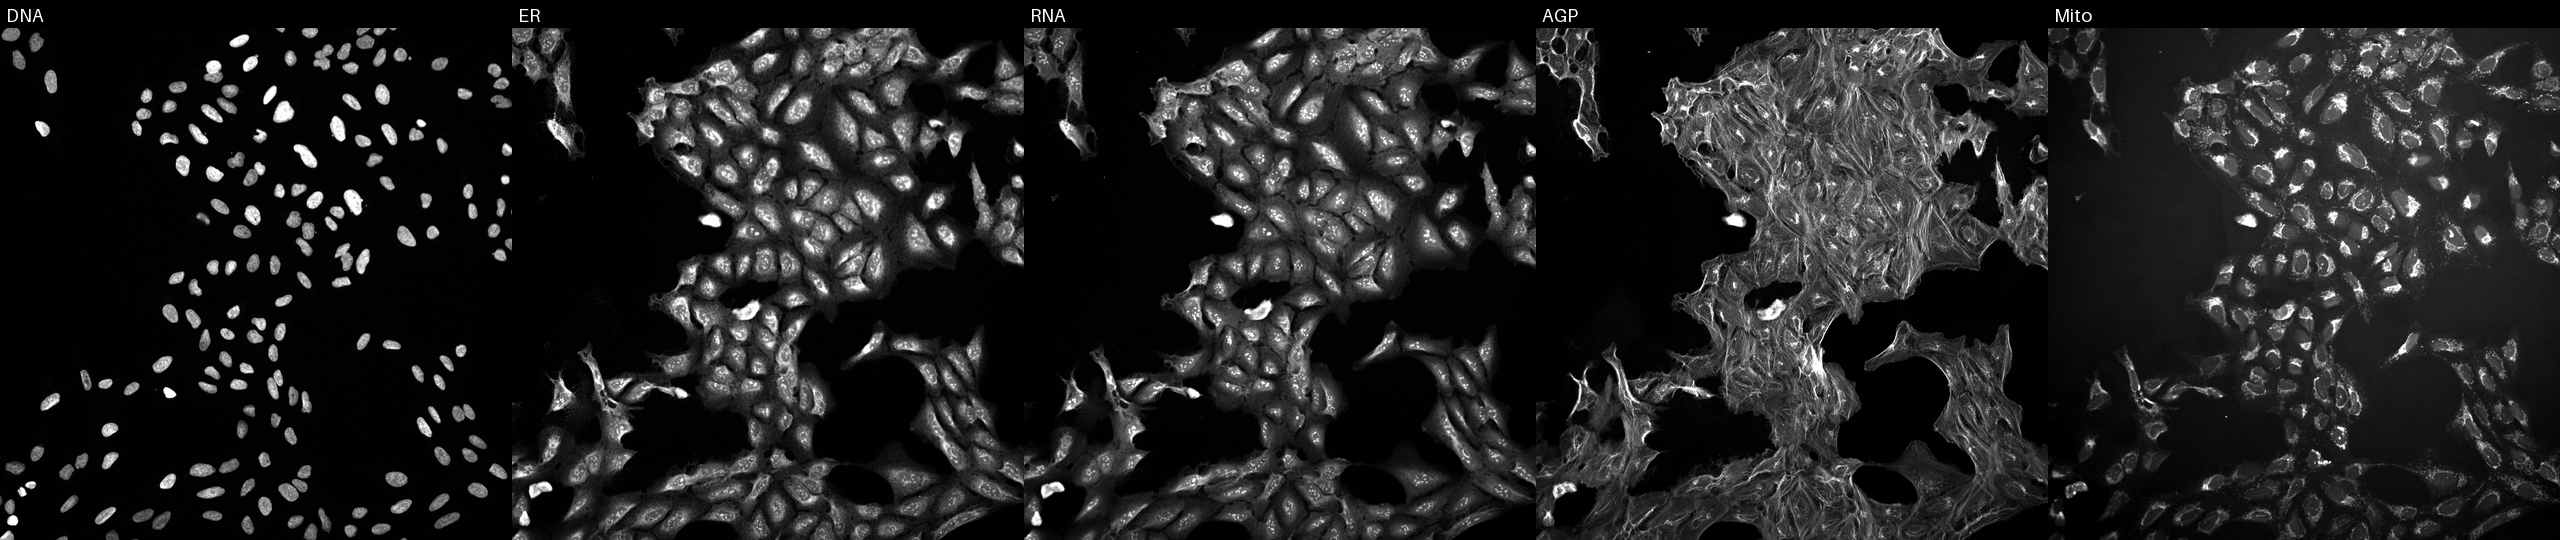
This image strip shows the five Cell Painting channels for a single field of U2OS cells exposed to a small-molecule compound (JUMP id JCP2022_064183). Channels (left→right): DNA, ER, RNA, AGP, and Mito. Source 10, plate Dest210727-153003, well E09.